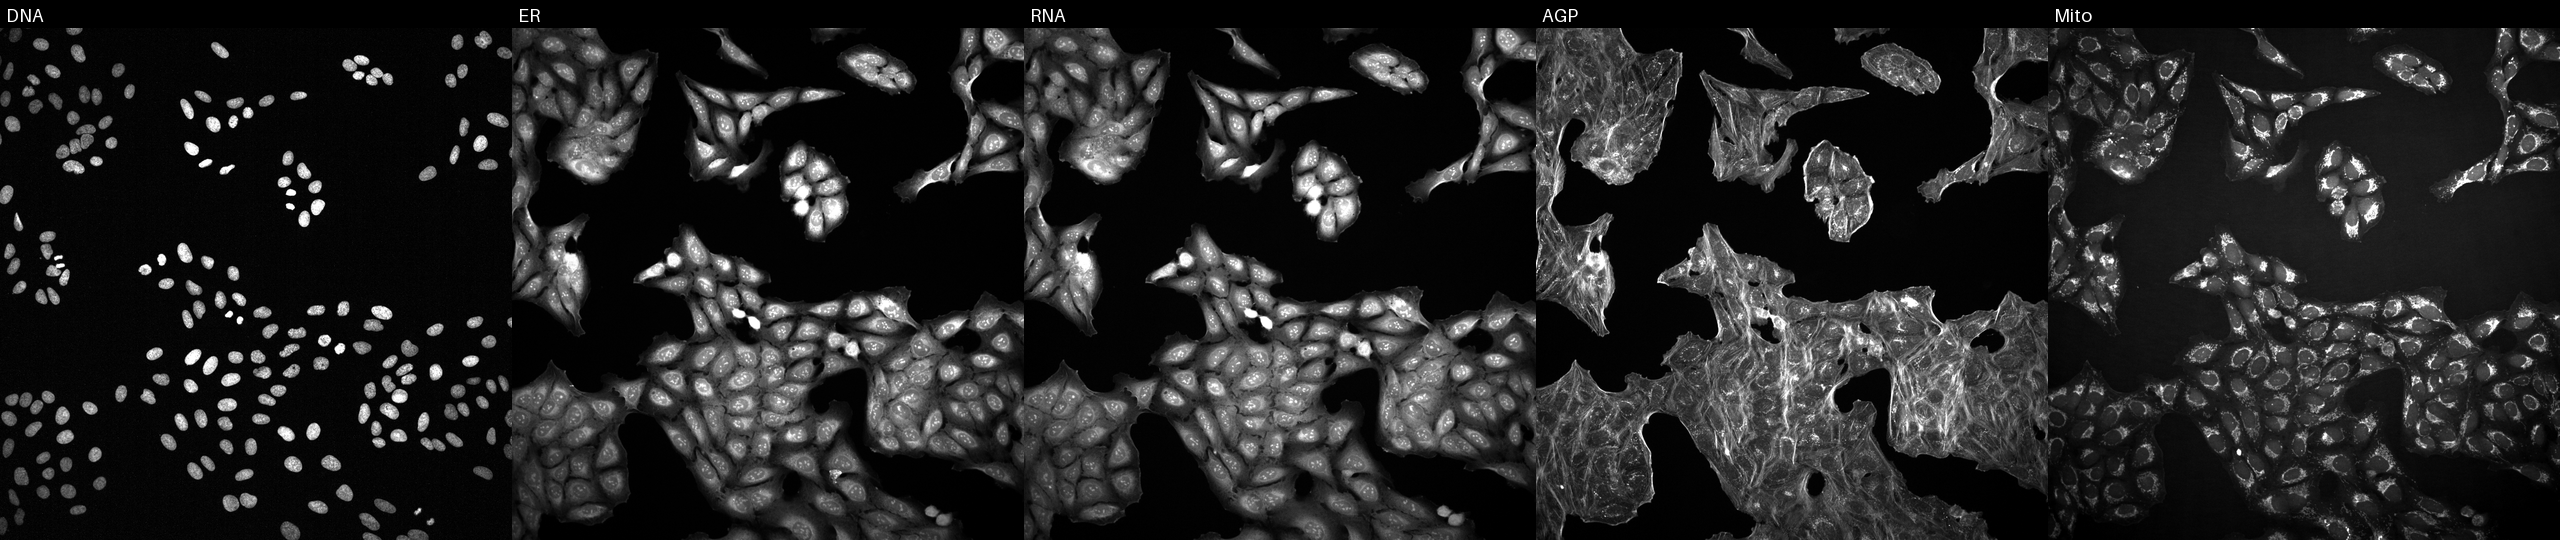
JUMP Cell Painting — COMPOUND plate. U2OS cells treated with a small-molecule compound (InChIKey SIMLIKREIFEPKX-UHFFFAOYSA-N) [SMILES: Cc1ccc2cc(CN(Cc3cccnc3)C(=O)c3sc4ccccc4c3Cl)c(=O)[nH]c2c1C]. Channels (left→right): Hoechst 33342, concanavalin A, SYTO 14, phalloidin and WGA, MitoTracker. Source 2, plate 1053601763, well N07.